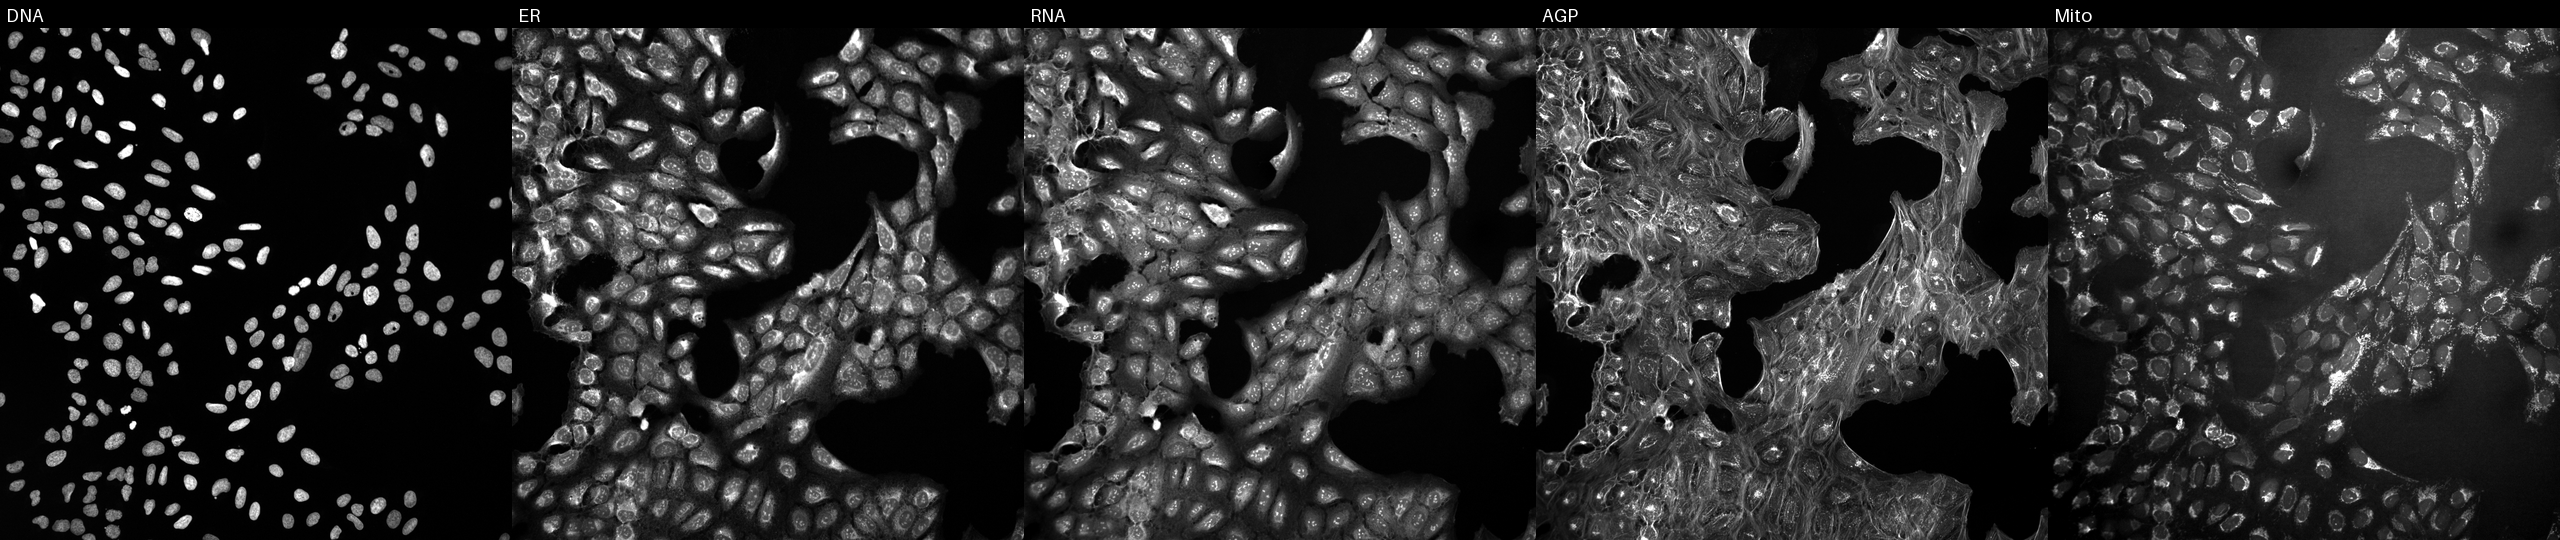
Channels (left→right): Hoechst 33342, concanavalin A, SYTO 14, phalloidin and WGA, MitoTracker. U2OS osteosarcoma cells perturbed with a small-molecule compound. Cell Painting assay, JUMP-CP dataset.